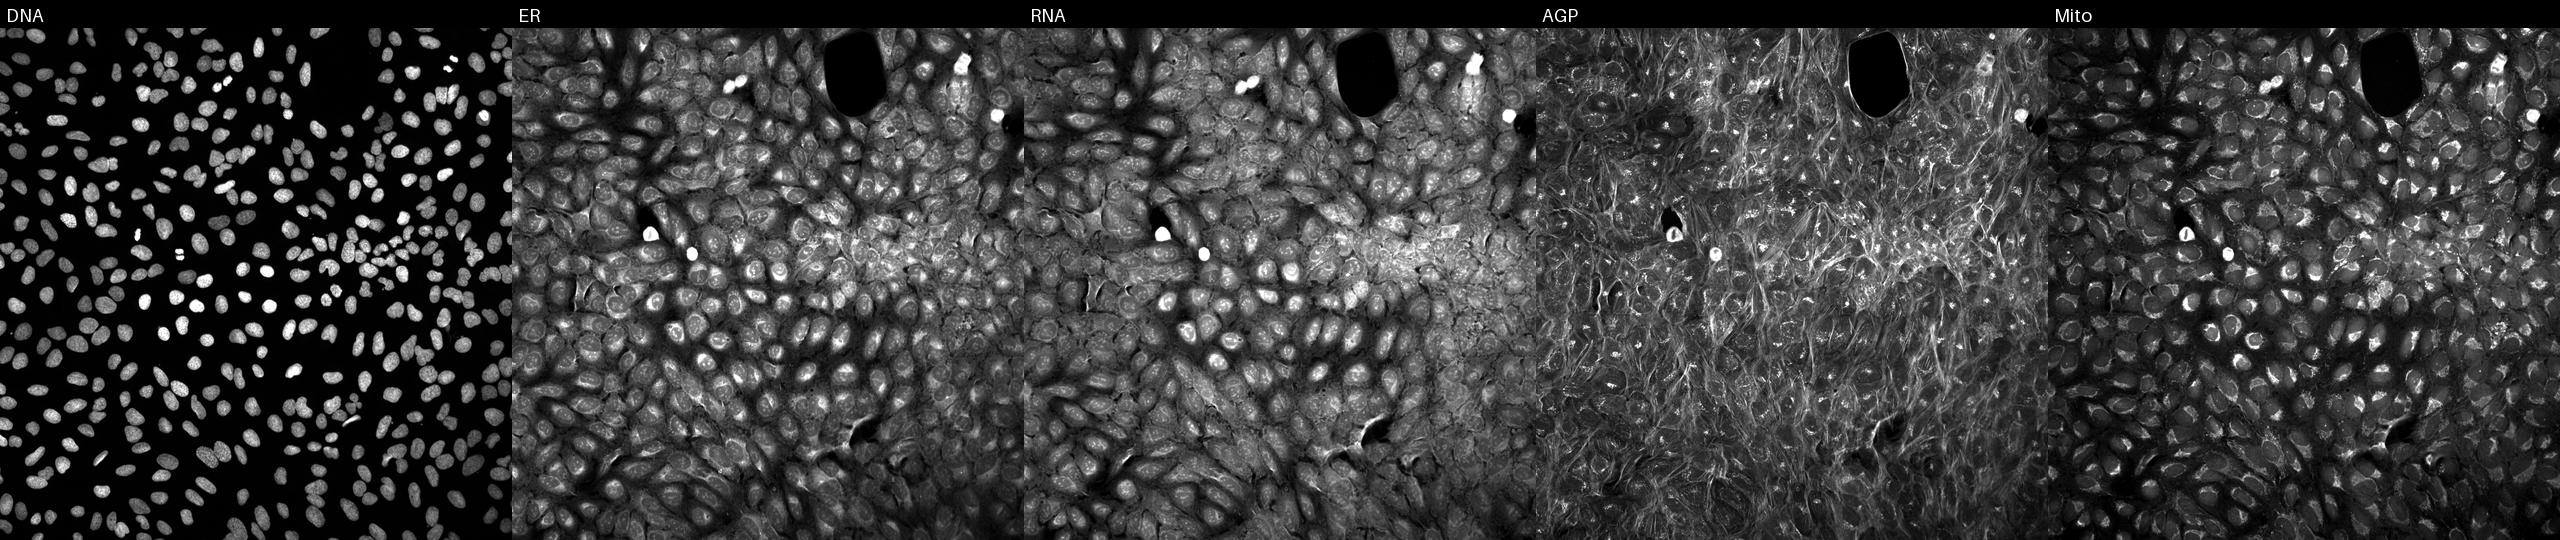
This image strip shows the five Cell Painting channels for a single field of U2OS cells perturbed with a small-molecule compound (InChIKey BDNFQGRSKSQXRI-UHFFFAOYSA-N) (JUMP id JCP2022_005628). The five panels, left to right, show Hoechst 33342, concanavalin A, SYTO 14, phalloidin and WGA, MitoTracker.